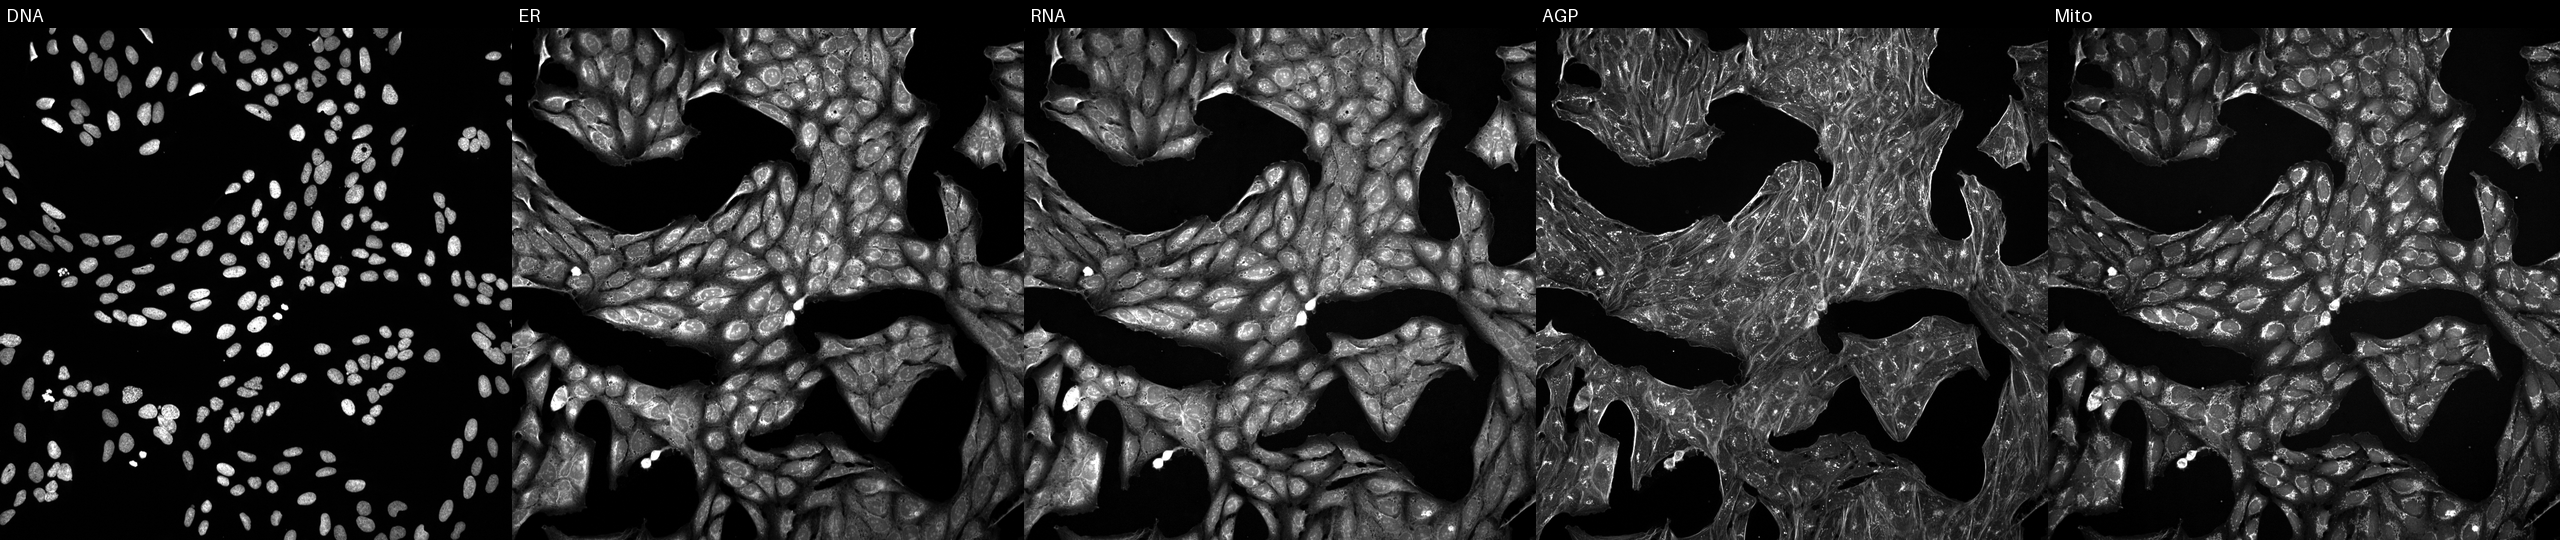
JUMP Cell Painting — TARGET2 plate. U2OS cells perturbed with a small-molecule compound (InChIKey AECDBHGVIIRMOI-UHFFFAOYSA-N) [SMILES: N=c1[nH]cnc2c1c(-c1cccc(OCc3ccccc3)c1)cn2C1CC(CN2CCC2)C1] (JUMP id JCP2022_000794). From left to right: DNA, ER, RNA, AGP, and Mito.